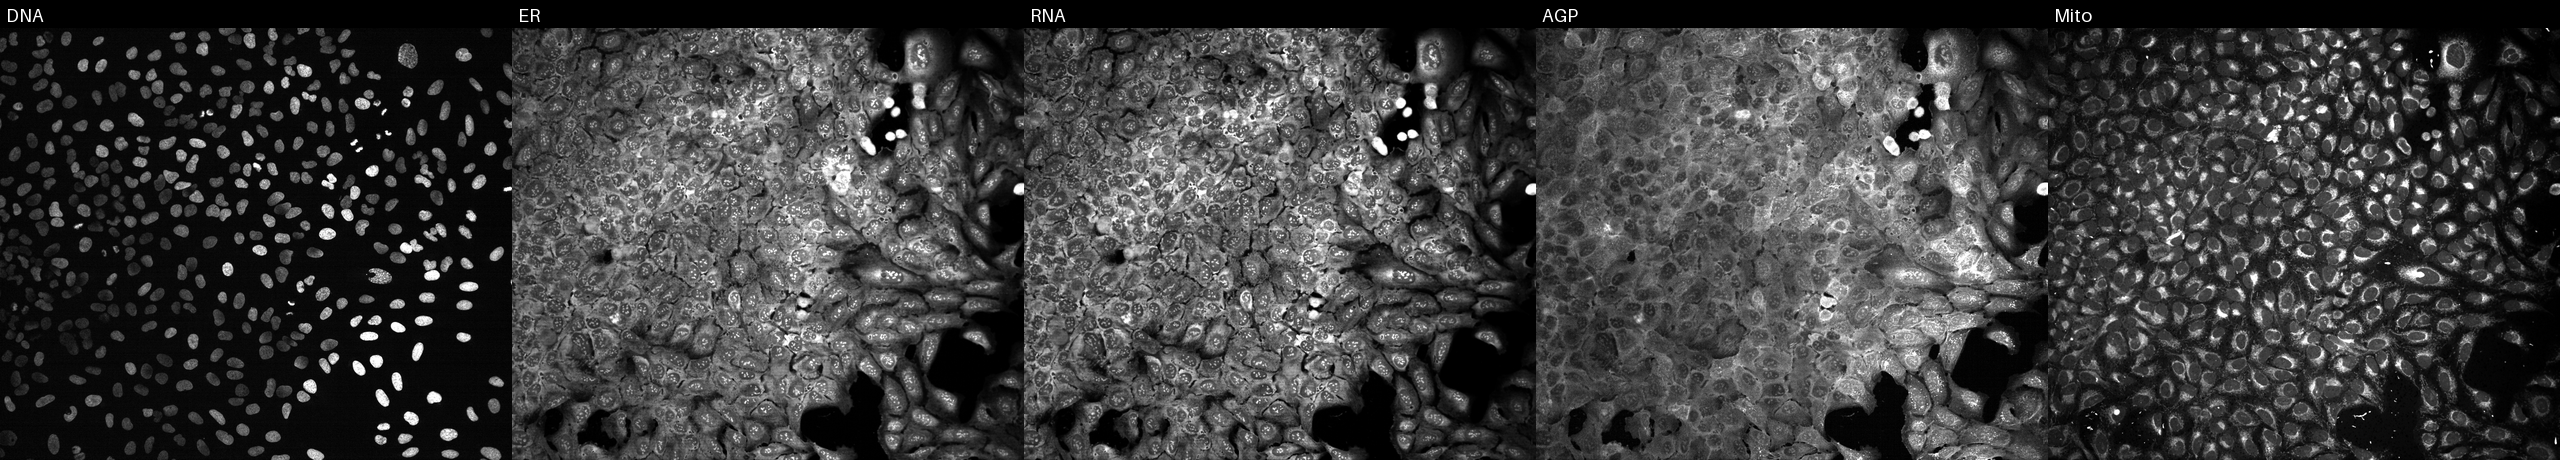
High-content fluorescence microscopy (Cell Painting). Cell line: U2OS. Perturbation: with no CRISPR guide (negative control). The five panels, left to right, show DNA, ER, RNA, AGP, and Mito.